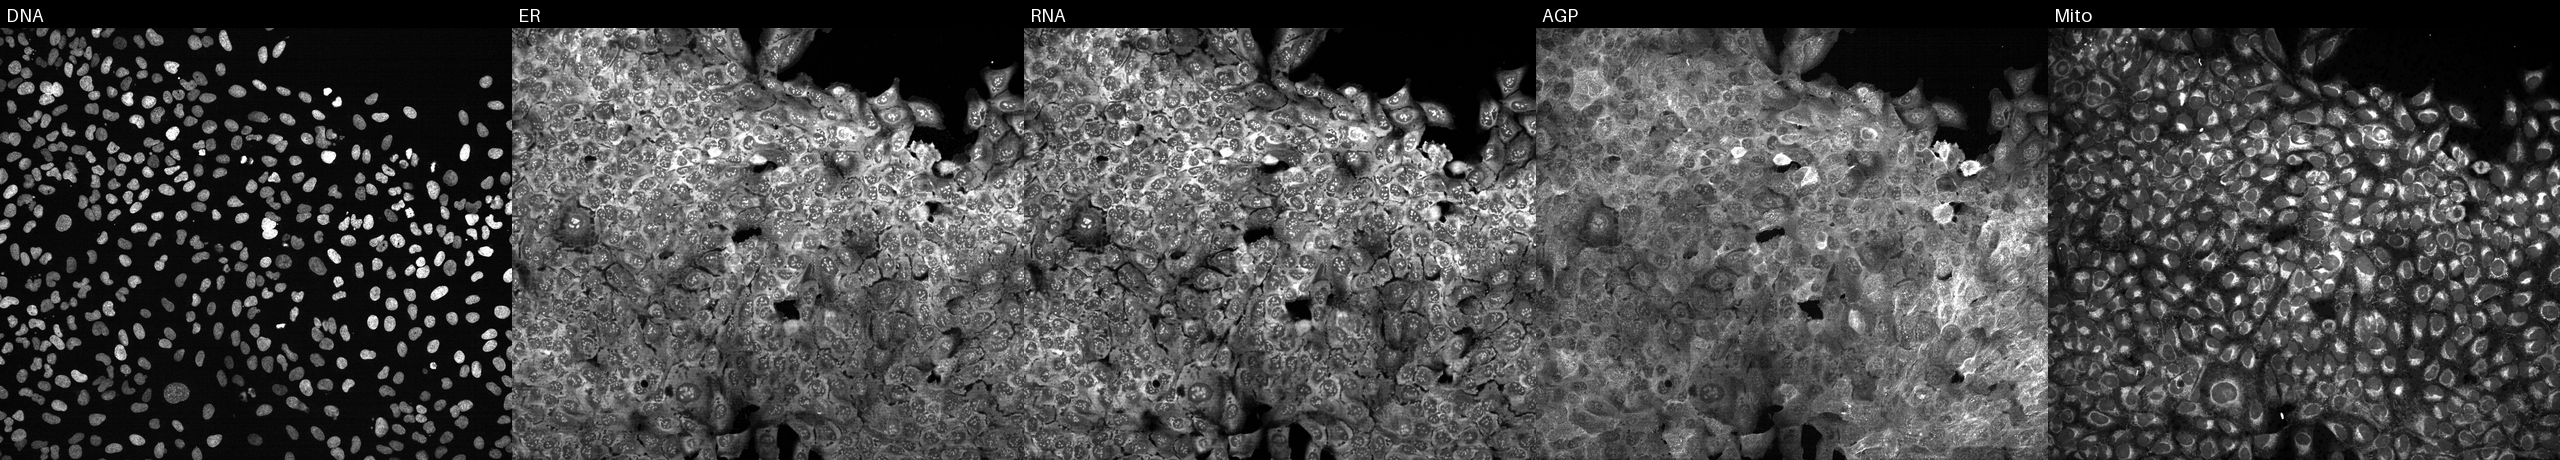
Five-channel Cell Painting image of U2OS cells CRISPR-edited to disrupt ADPRH (JUMP id JCP2022_800272). Panels show, left to right, Hoechst 33342, concanavalin A, SYTO 14, phalloidin and WGA, MitoTracker.